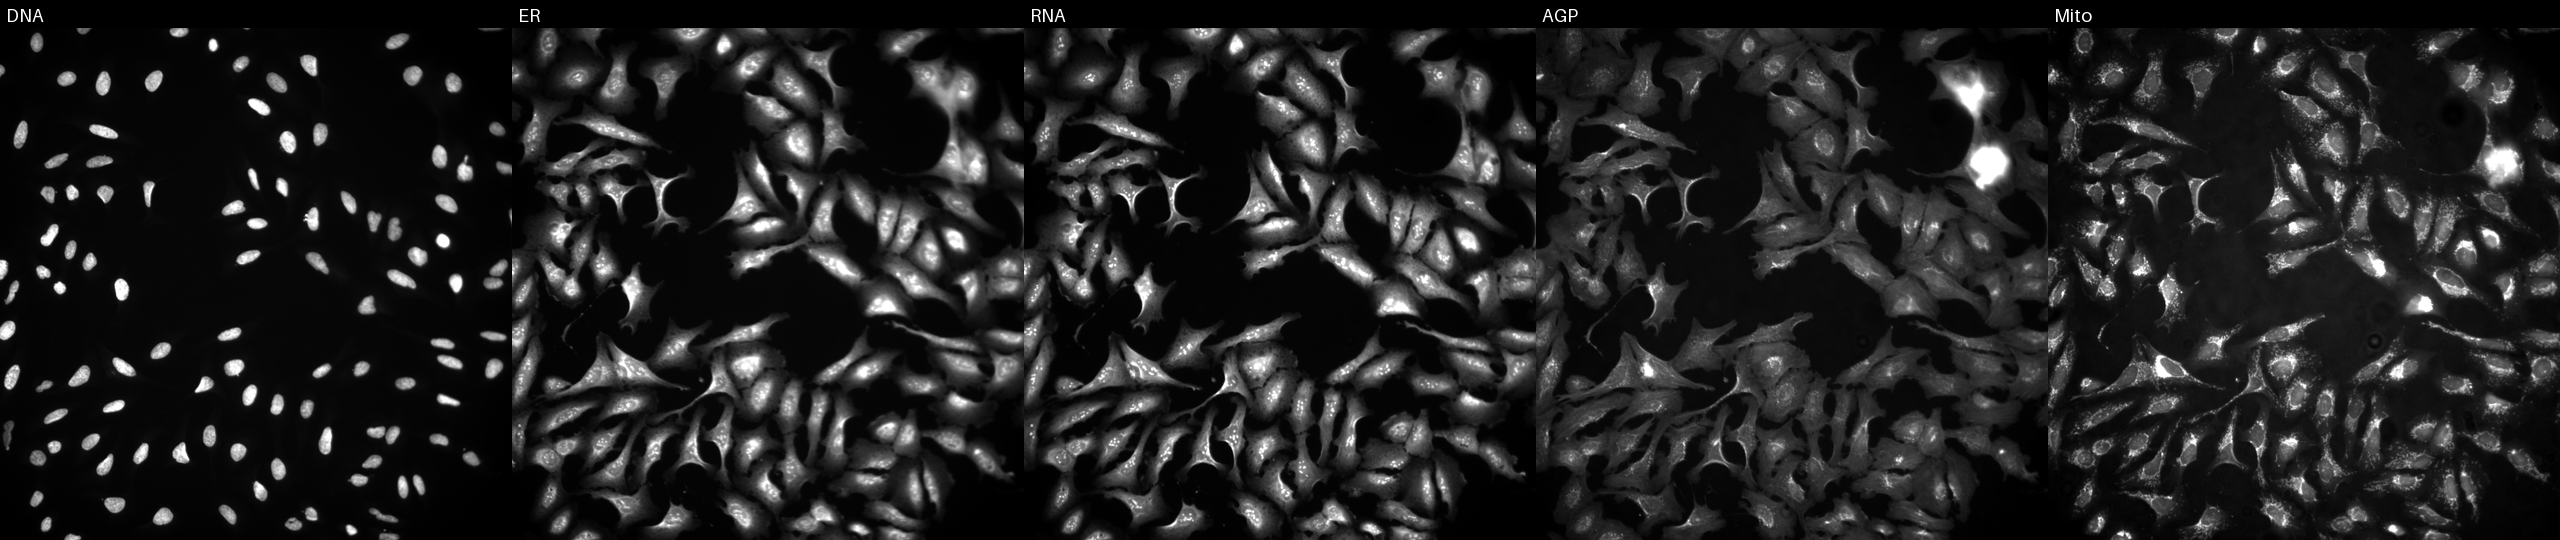
Five-channel Cell Painting image of U2OS cells transduced with an ORF construct for UGP2. Channels (left→right): DNA (nuclei); ER (endoplasmic reticulum); RNA (nucleoli and cytoplasmic RNA); AGP (actin cytoskeleton, Golgi, and plasma membrane); Mito (mitochondria).